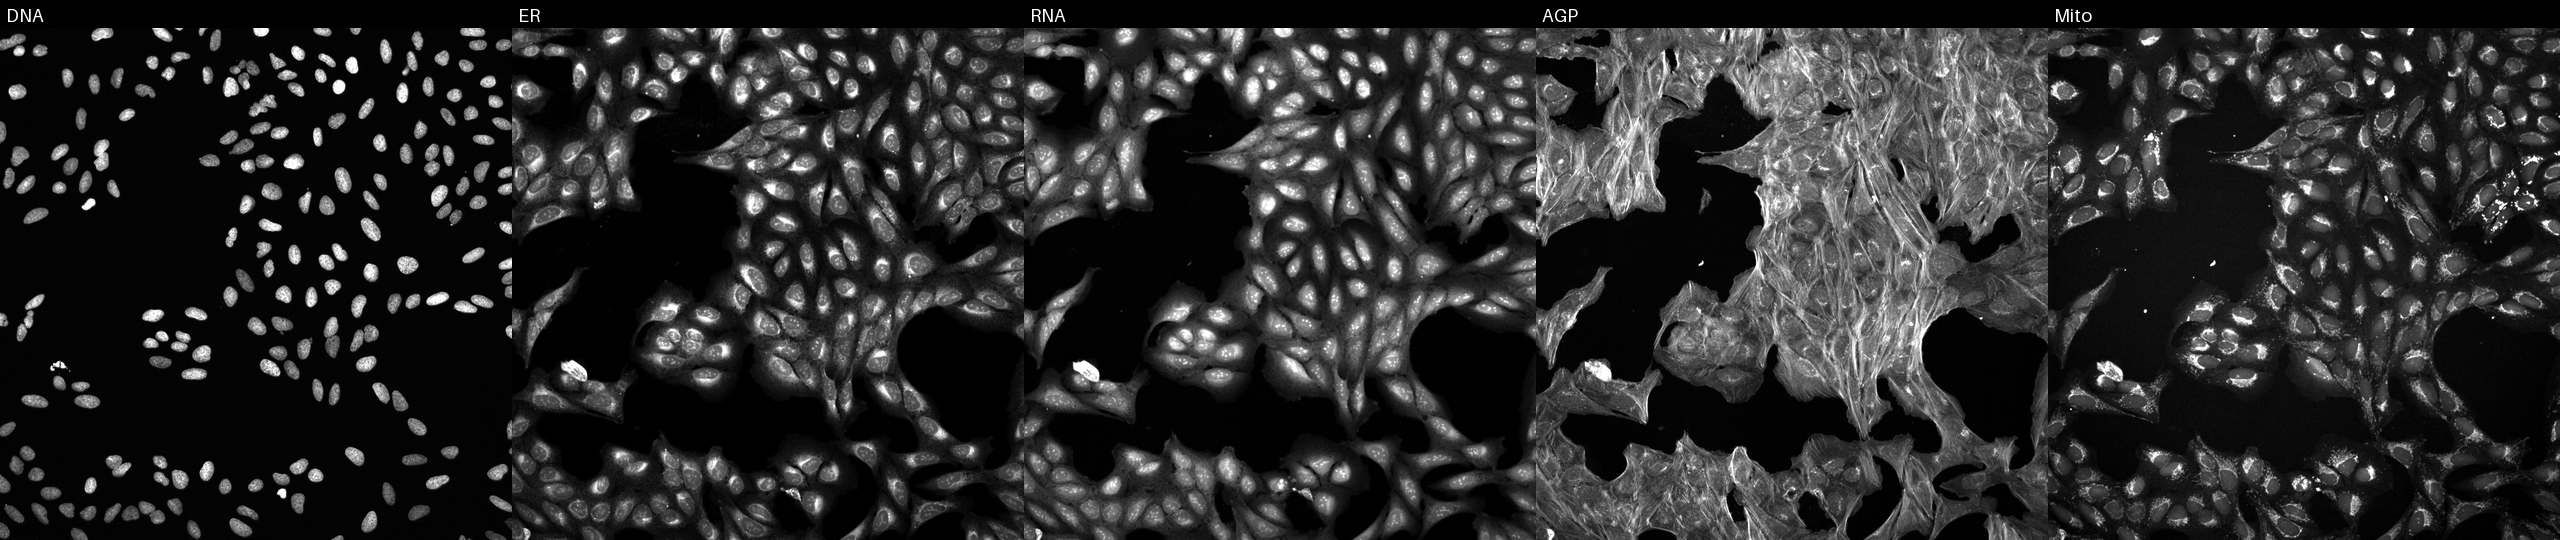
JUMP Cell Painting — COMPOUND plate. U2OS cells exposed to a small-molecule compound [SMILES: N#Cc1c(Cl)cccc1NCC1CN(Cc2ccccc2)CCO1] (JUMP id JCP2022_078418). From left to right: DNA (nuclei); ER (endoplasmic reticulum); RNA (nucleoli and cytoplasmic RNA); AGP (actin cytoskeleton, Golgi, and plasma membrane); Mito (mitochondria).